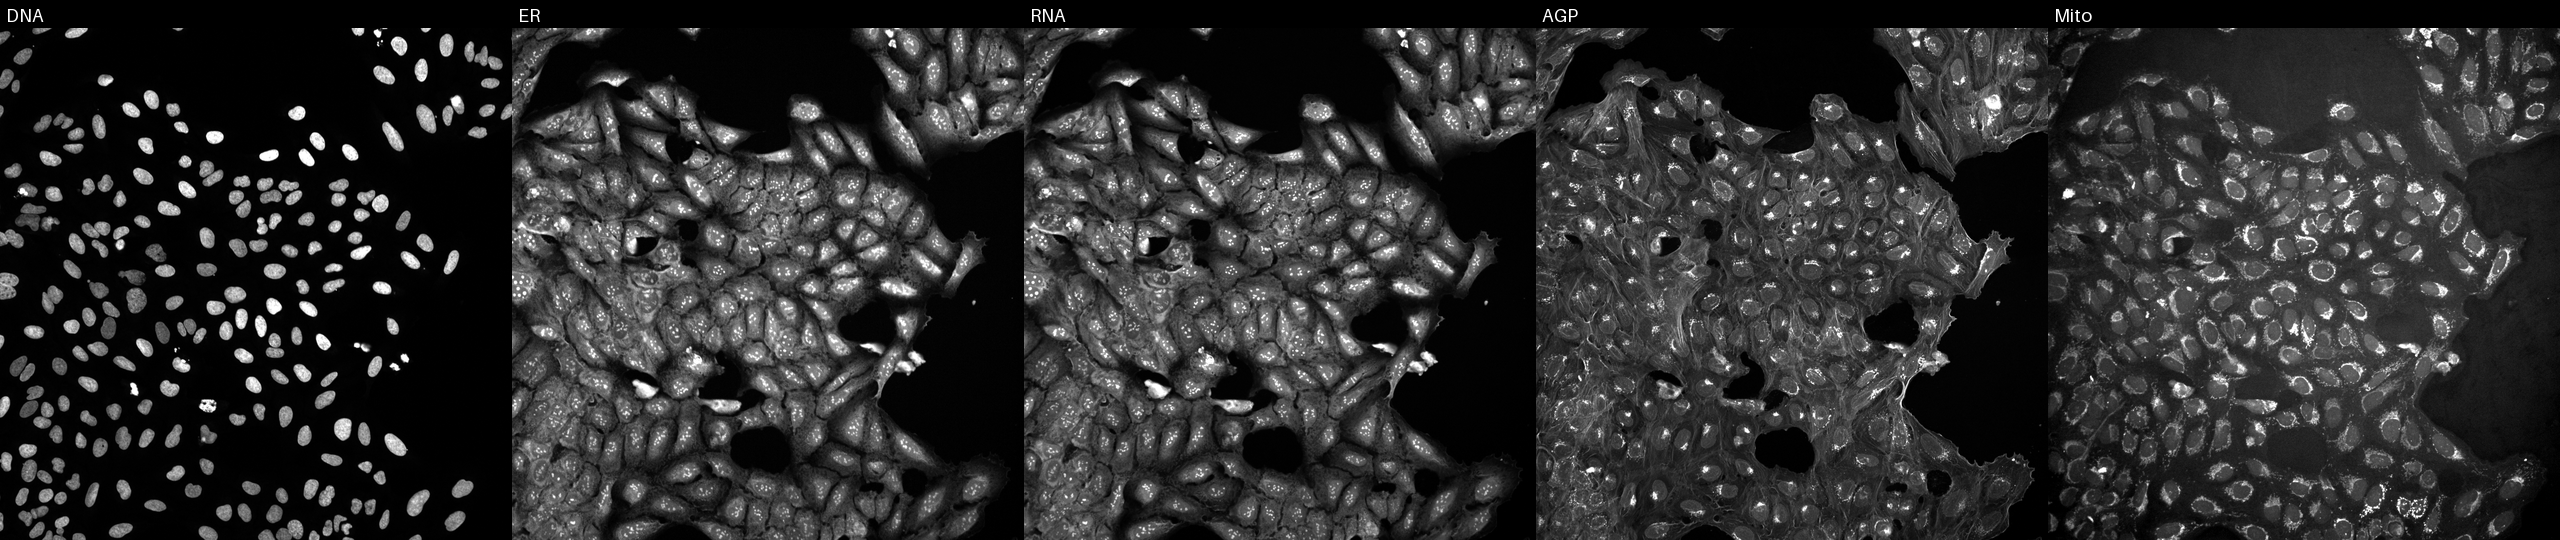
High-content fluorescence microscopy (Cell Painting). Cell line: U2OS. Perturbation: exposed to a small-molecule compound (InChIKey HYKIHUUEEJNQNR-UHFFFAOYSA-N) (JUMP id JCP2022_033441). Panels show, left to right, Hoechst 33342, concanavalin A, SYTO 14, phalloidin and WGA, MitoTracker.